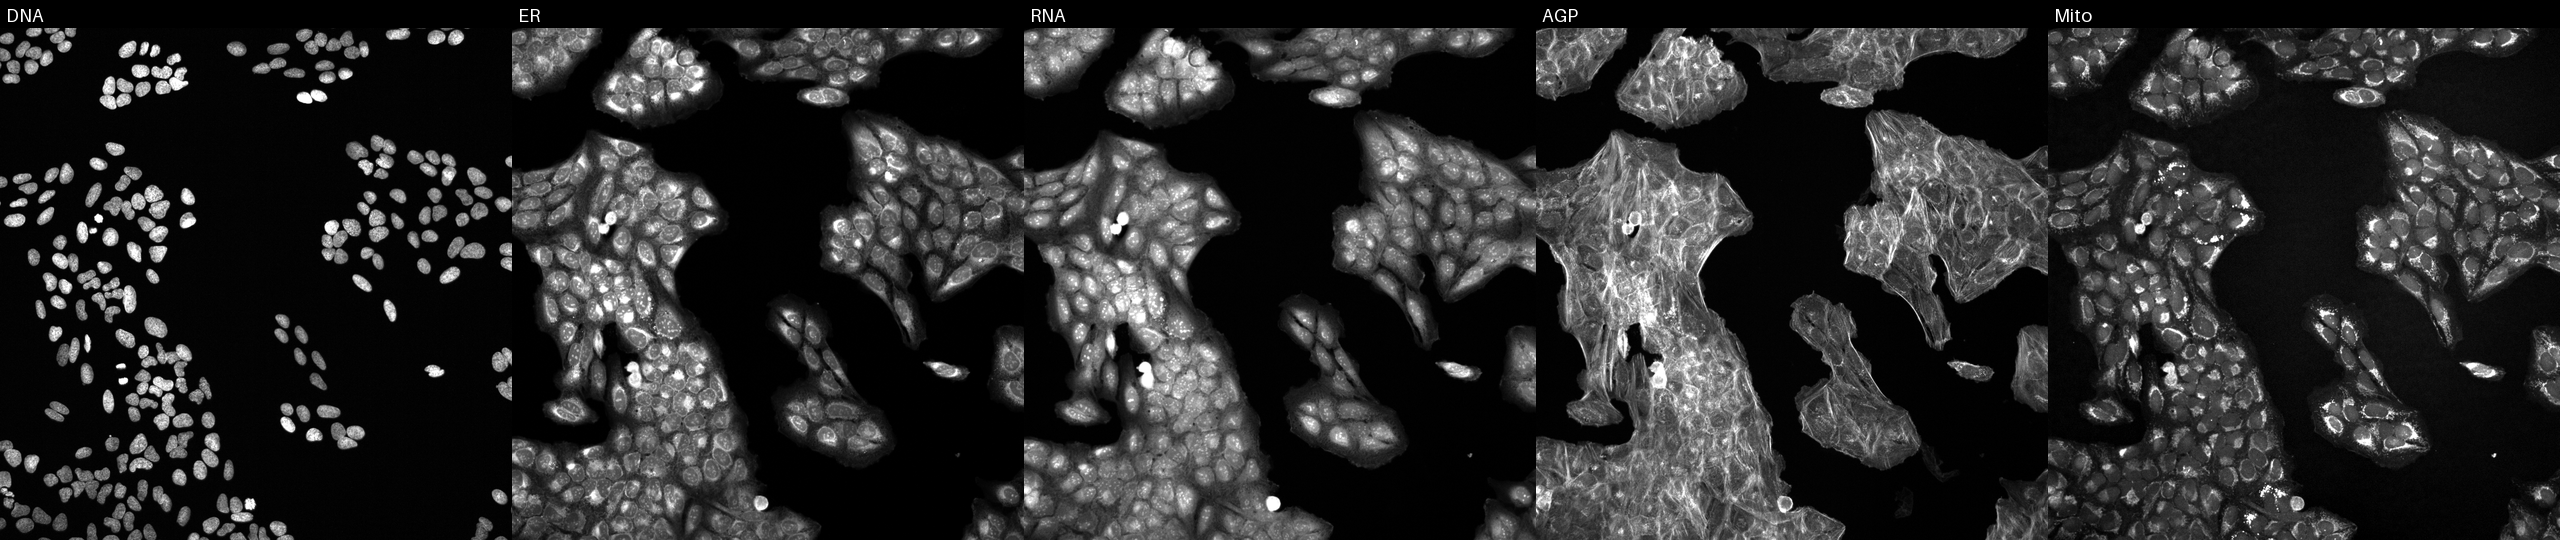
The five panels, left to right, show DNA, ER, RNA, AGP, and Mito. U2OS osteosarcoma cells exposed to a small-molecule compound (InChIKey PBBRWFOVCUAONR-UHFFFAOYSA-N) (JUMP id JCP2022_067432). Cell Painting assay, JUMP-CP dataset.